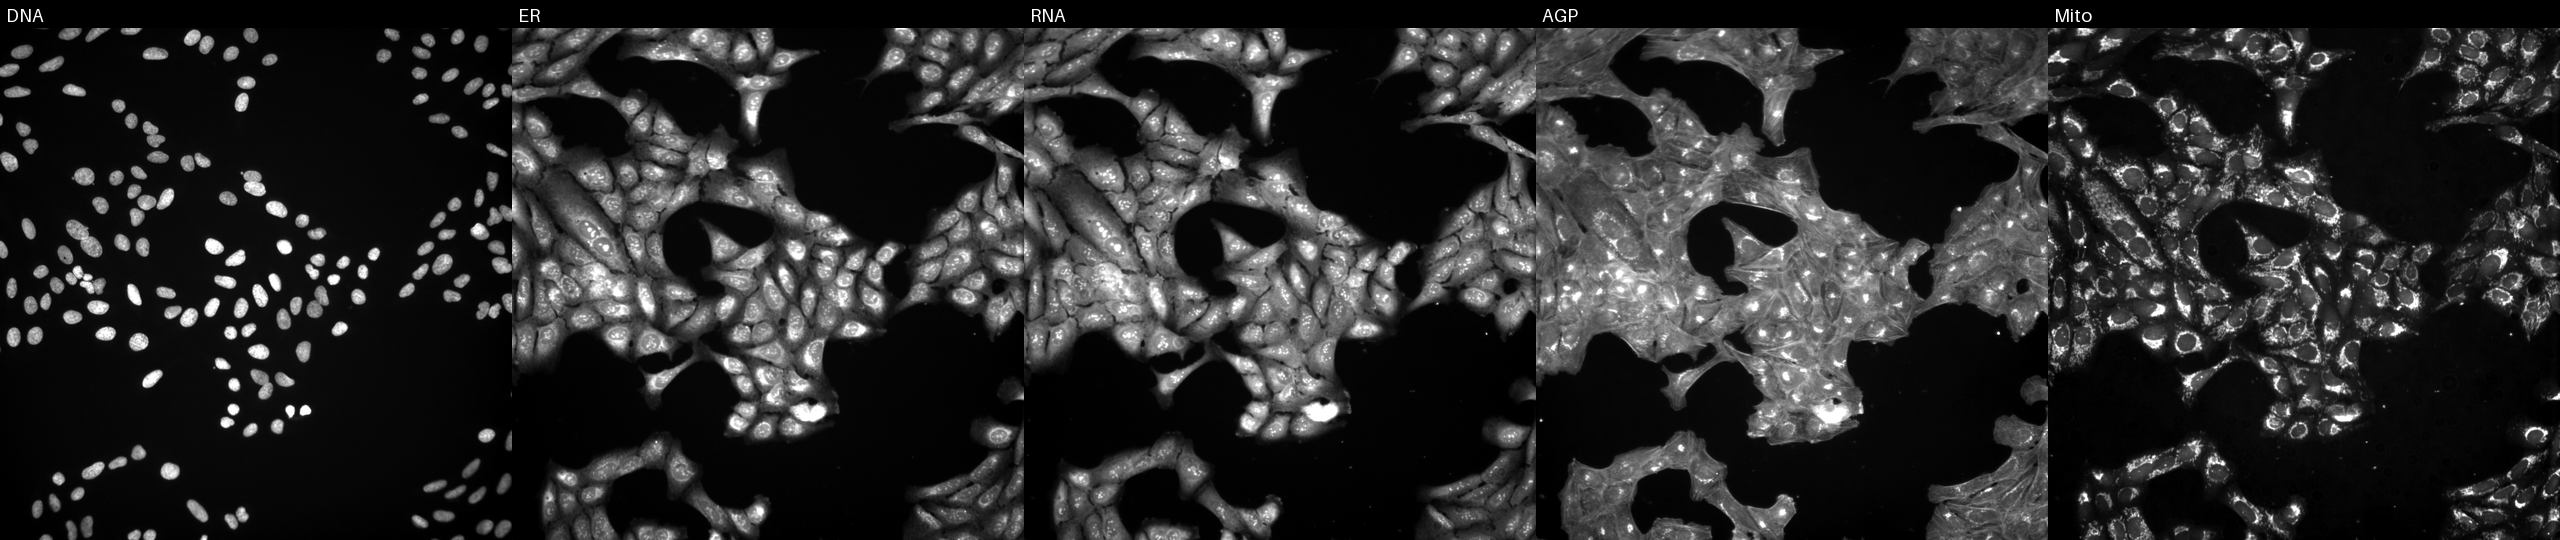
JUMP Cell Painting — COMPOUND plate. U2OS cells treated with a small-molecule compound (InChIKey JICYOCZKASOAMQ-UHFFFAOYSA-N) (JUMP id JCP2022_039924). From left to right: Hoechst 33342, concanavalin A, SYTO 14, phalloidin and WGA, MitoTracker. Source 3, plate BR5867a3, well E14.